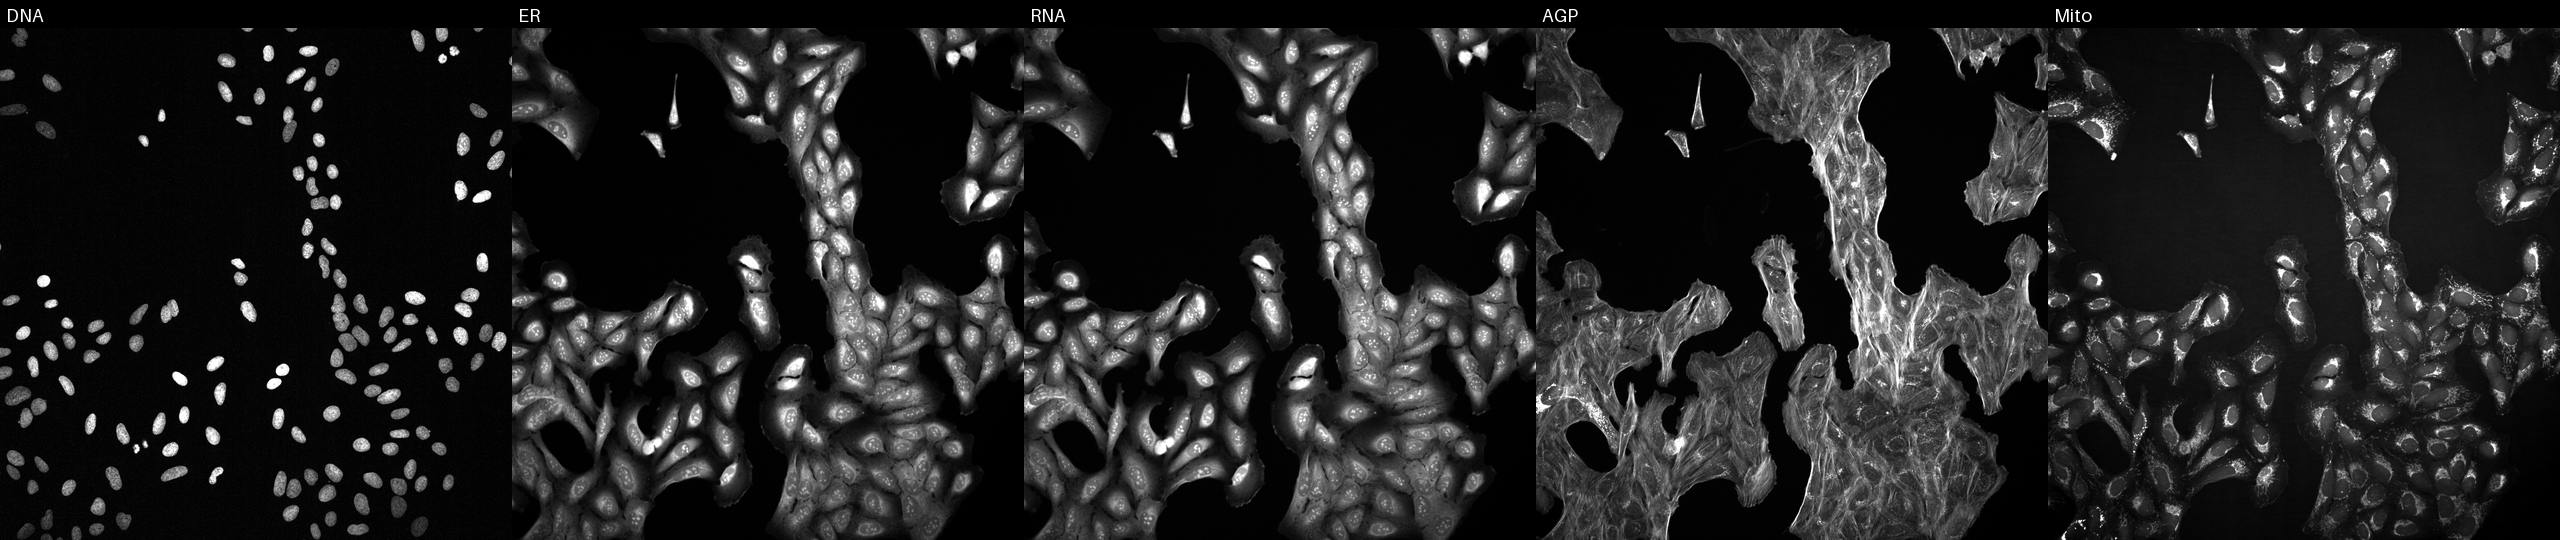
U2OS cells, Cell Painting assay, perturbed with a small-molecule compound (JUMP id JCP2022_092862). Channels (left→right): Hoechst 33342, concanavalin A, SYTO 14, phalloidin and WGA, MitoTracker. Each panel is percentile-stretched 16-bit fluorescence.